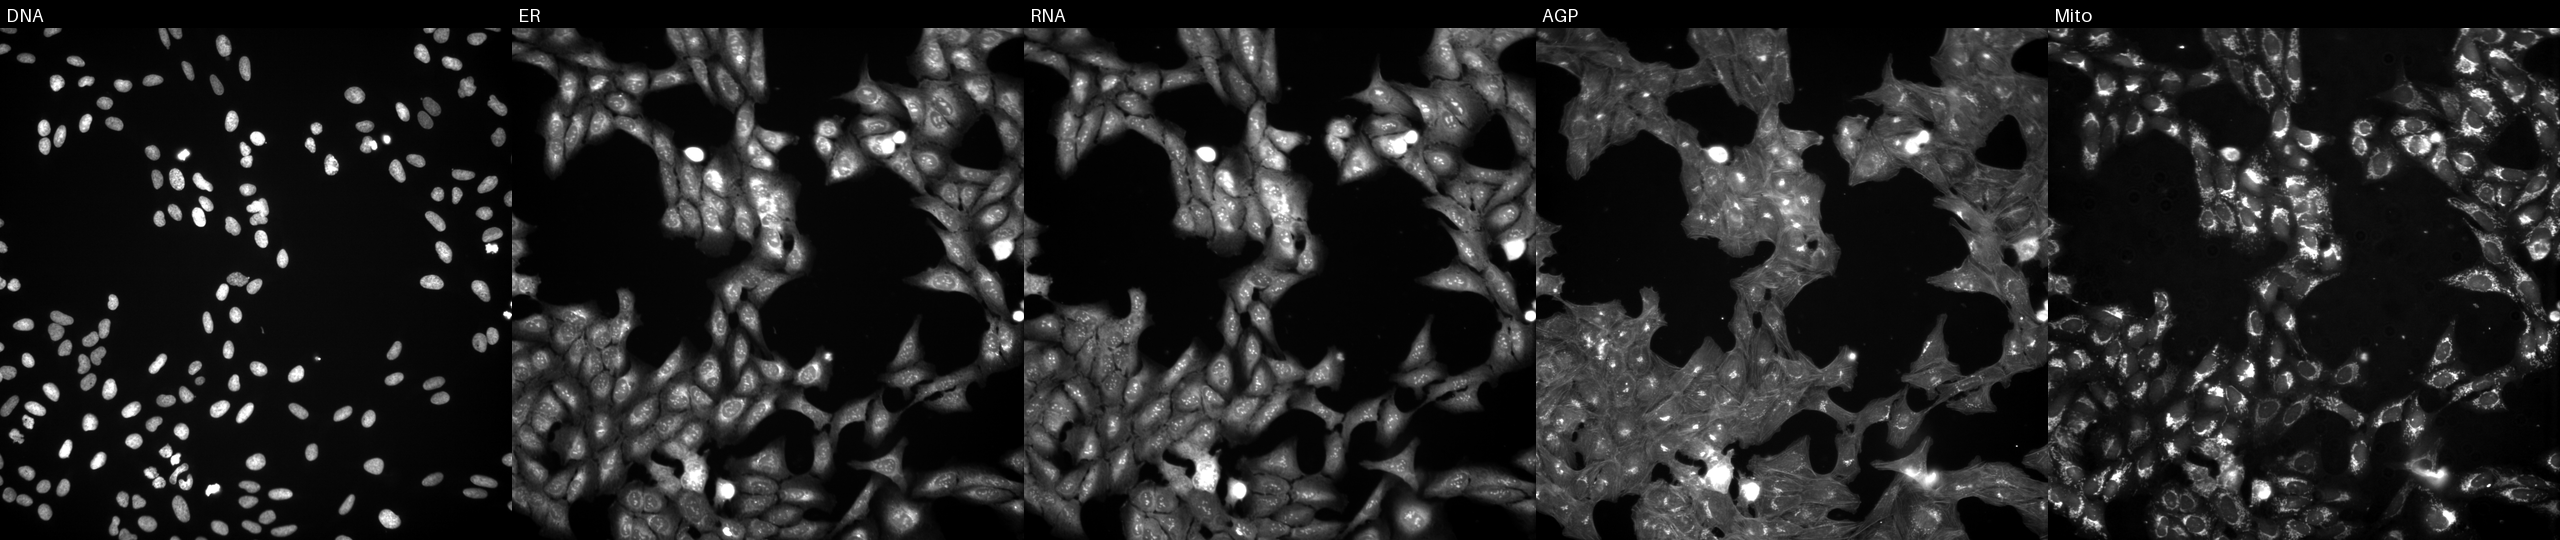
JUMP Cell Painting — TARGET2 plate. U2OS cells treated with DMSO vehicle only (negative control) (JUMP id JCP2022_033924). Channels (left→right): DNA, ER, RNA, AGP, and Mito.